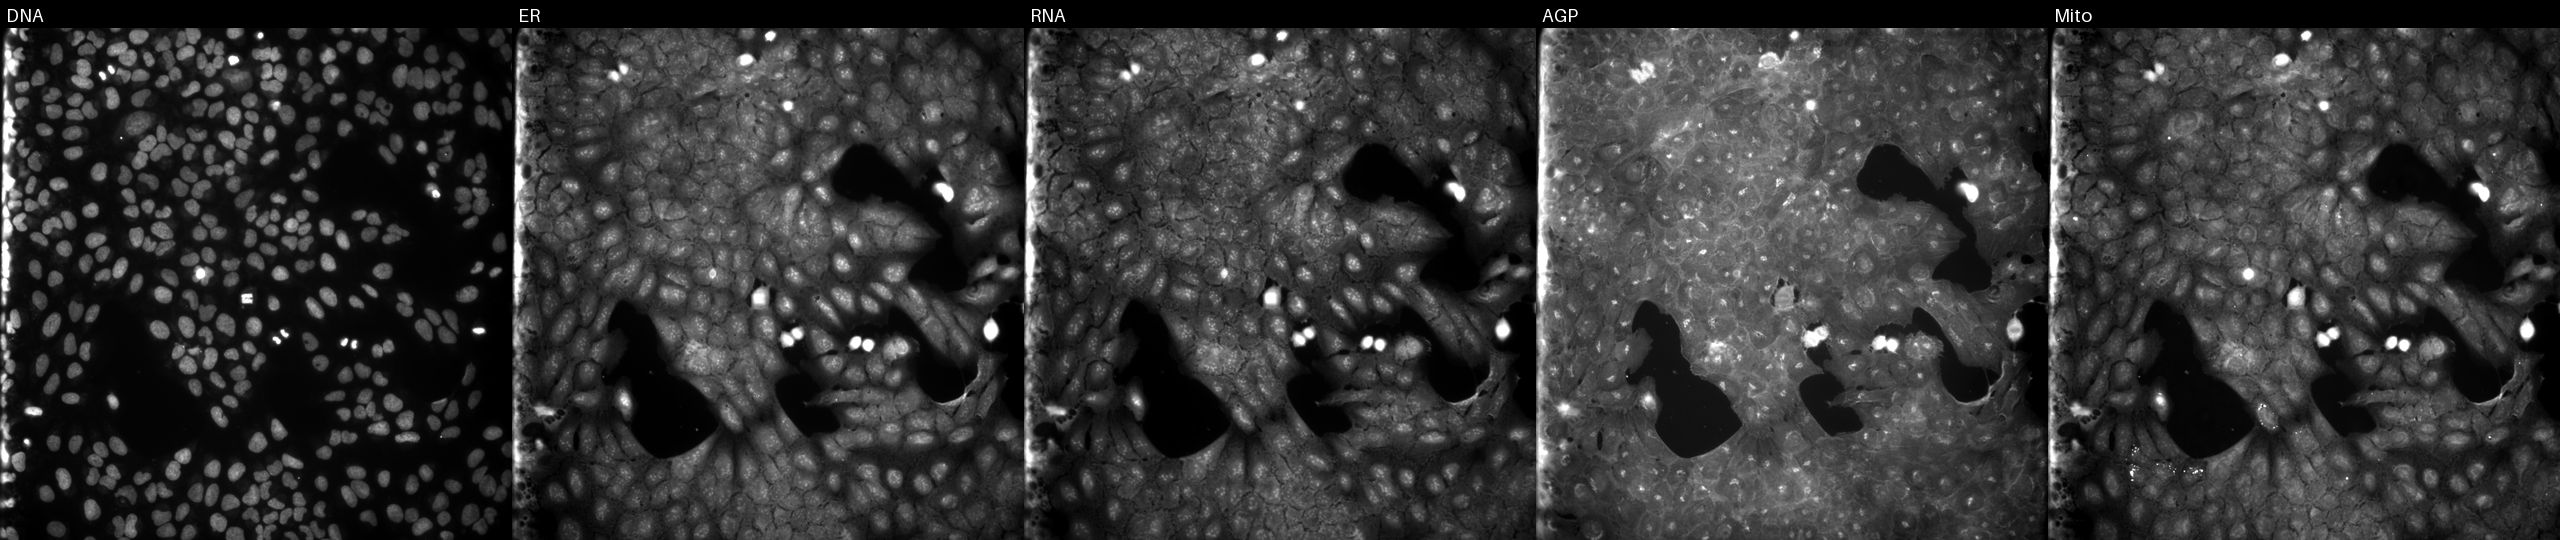
U2OS cells, Cell Painting assay, perturbed with a small-molecule compound (JUMP id JCP2022_065327). The five panels, left to right, show Hoechst 33342, concanavalin A, SYTO 14, phalloidin and WGA, MitoTracker. Each panel is percentile-stretched 16-bit fluorescence. Source 9, plate GR00003381, well M13.